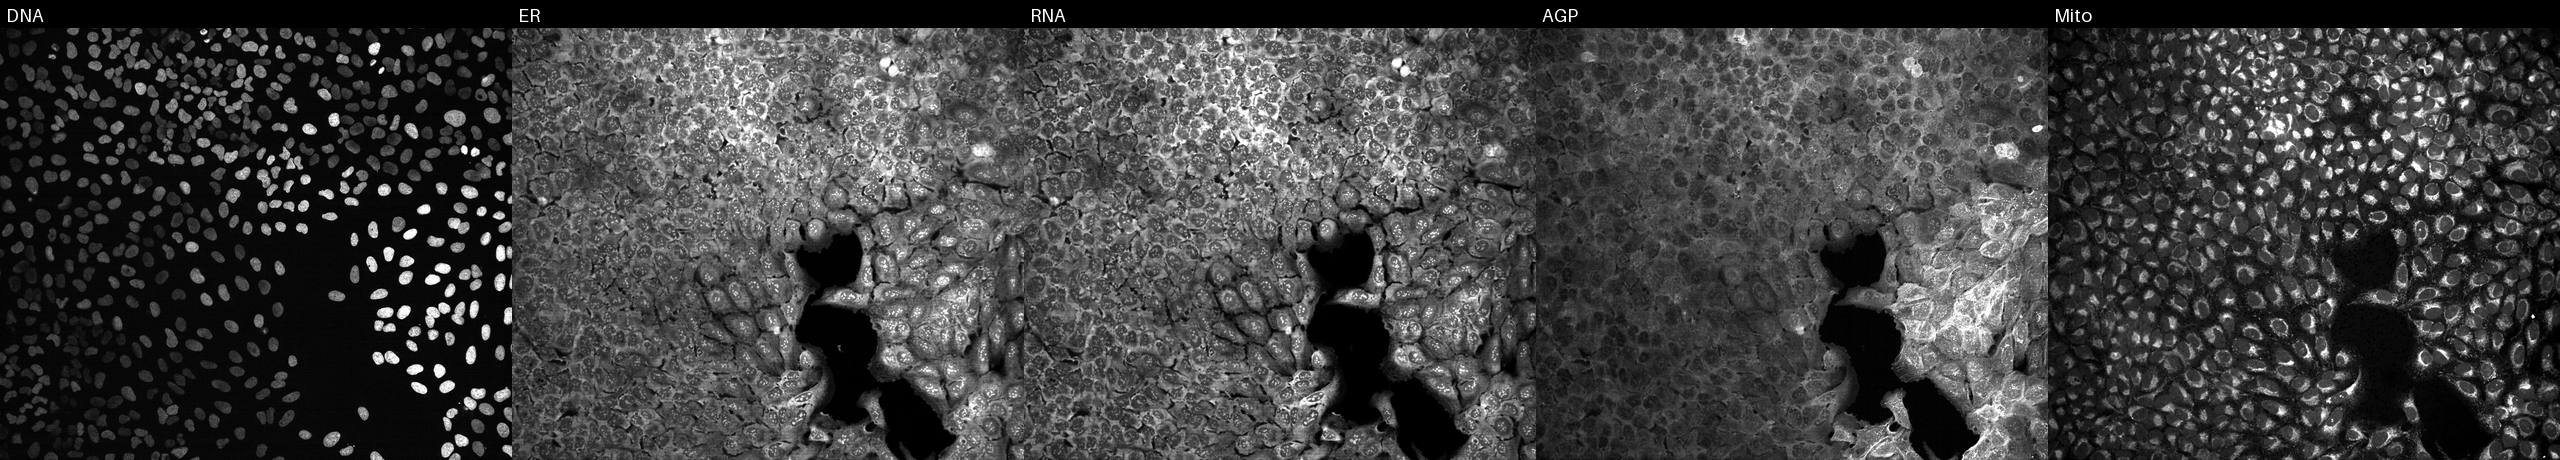
Five-channel Cell Painting image of U2OS cells treated with DMSO vehicle only (negative control) (JUMP id JCP2022_033924). From left to right: DNA, ER, RNA, AGP, and Mito.